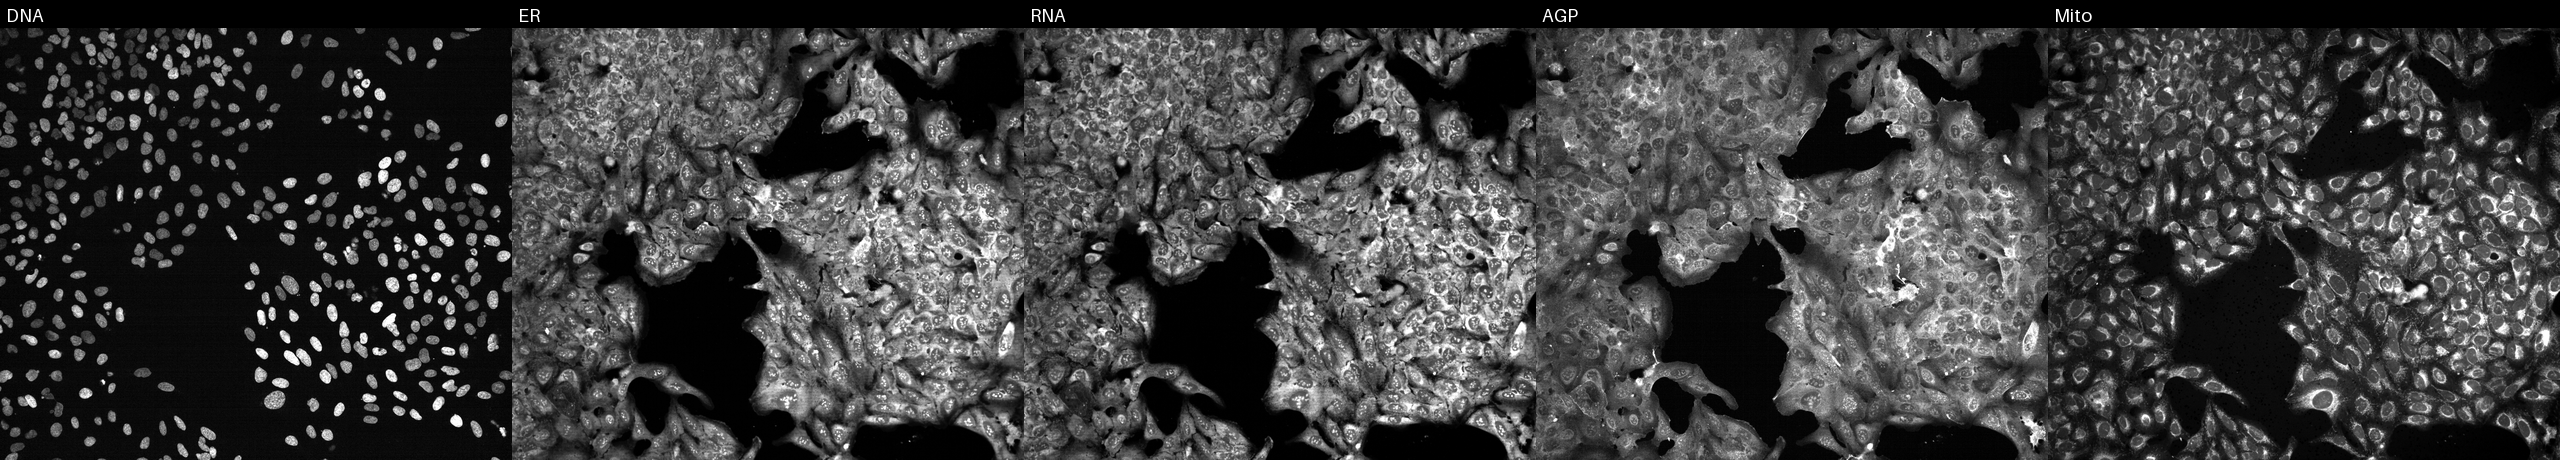
U2OS cells, Cell Painting assay, with CDC42 knocked out by CRISPR. Panels show, left to right, DNA, ER, RNA, AGP, and Mito. Each panel is percentile-stretched 16-bit fluorescence.